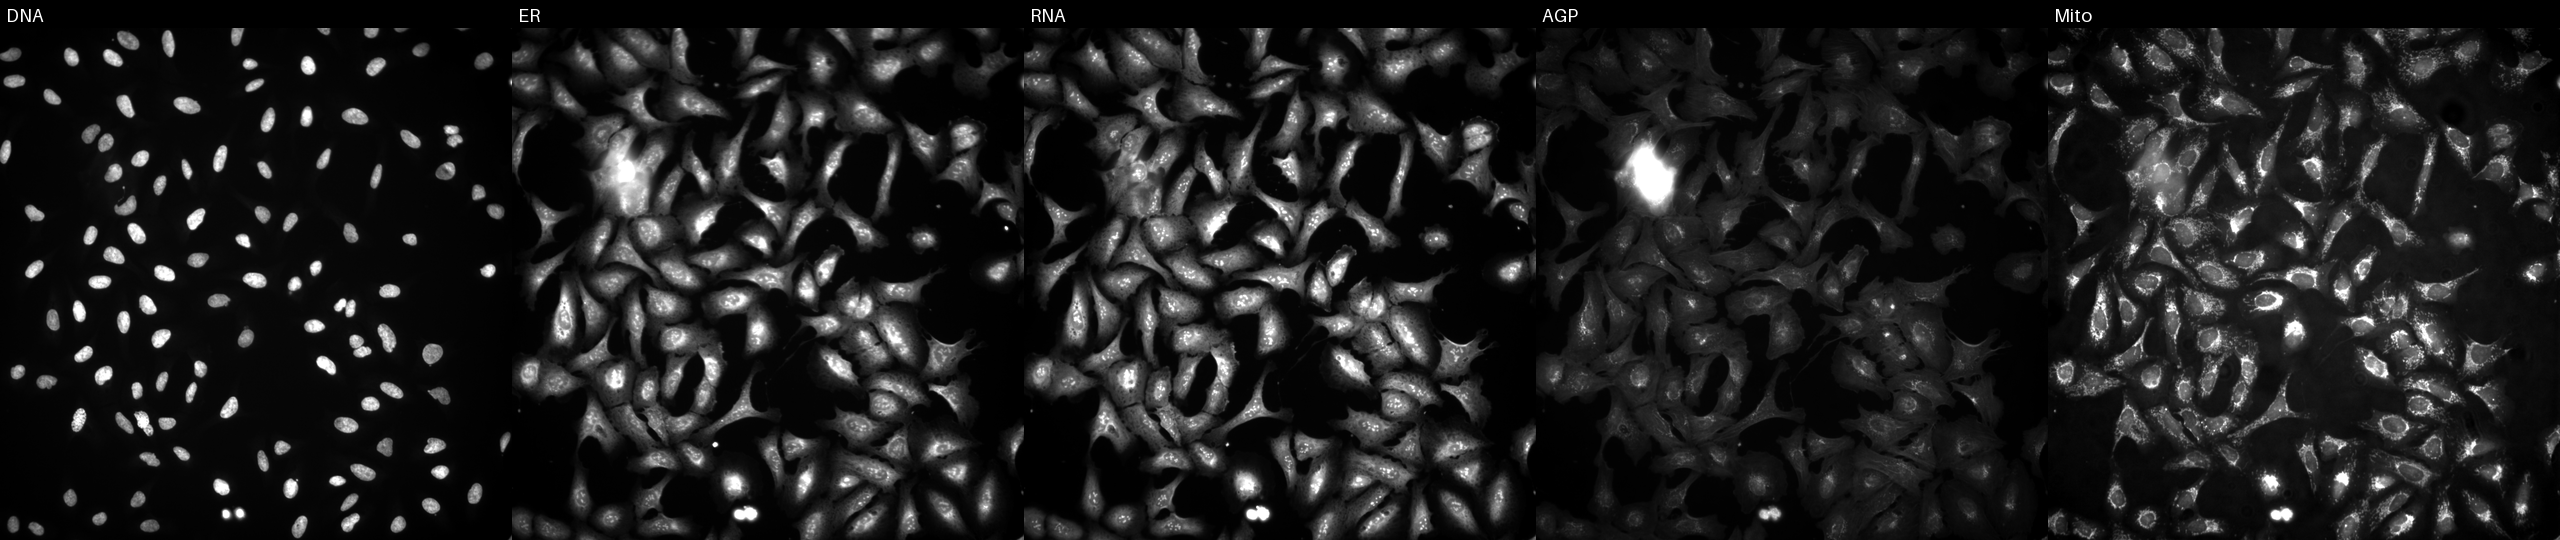
High-content fluorescence microscopy (Cell Painting). Cell line: U2OS. Perturbation: transduced with an ORF construct for DGCR8. From left to right: DNA, ER, RNA, AGP, and Mito.